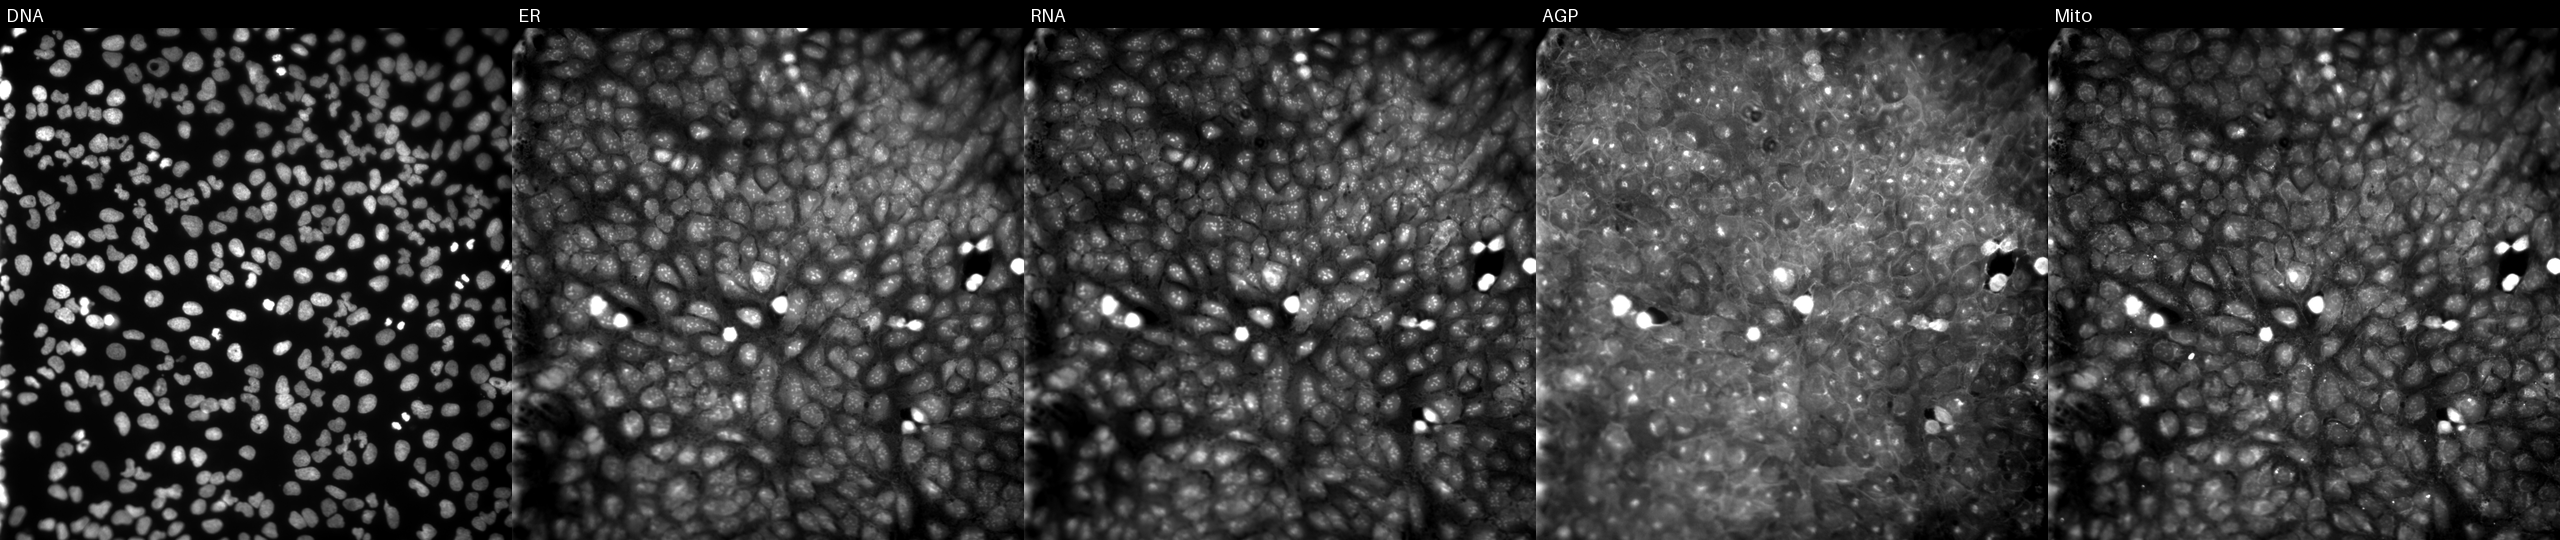
Channels (left→right): DNA (nuclei); ER (endoplasmic reticulum); RNA (nucleoli and cytoplasmic RNA); AGP (actin cytoskeleton, Golgi, and plasma membrane); Mito (mitochondria). U2OS osteosarcoma cells exposed to a small-molecule compound (JUMP id JCP2022_034784). Cell Painting assay, JUMP-CP dataset. Source 9, plate GR00003381, well AC03.